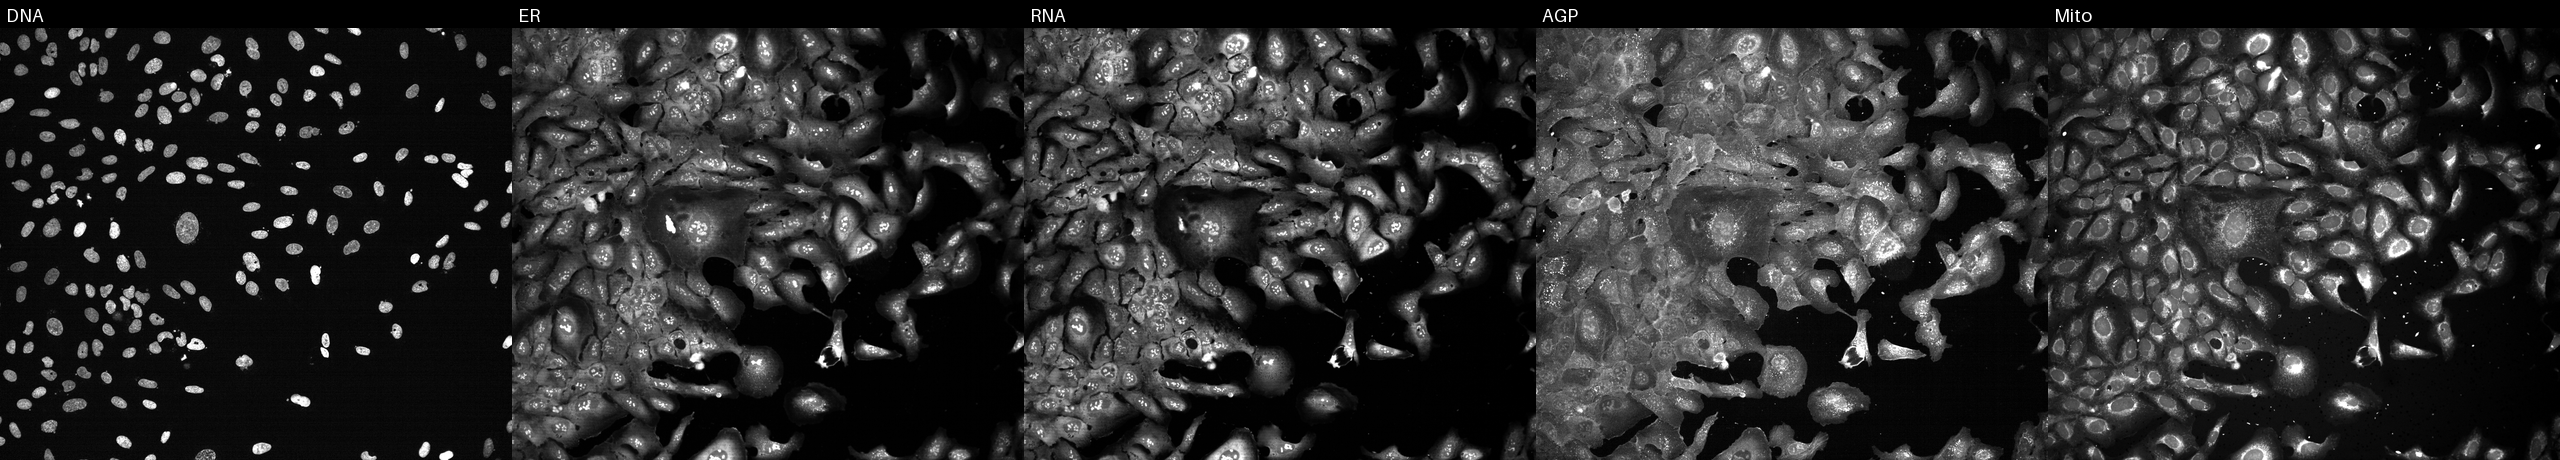
This image strip shows the five Cell Painting channels for a single field of U2OS cells following CRISPR knockout of POFUT1. From left to right: Hoechst 33342, concanavalin A, SYTO 14, phalloidin and WGA, MitoTracker.